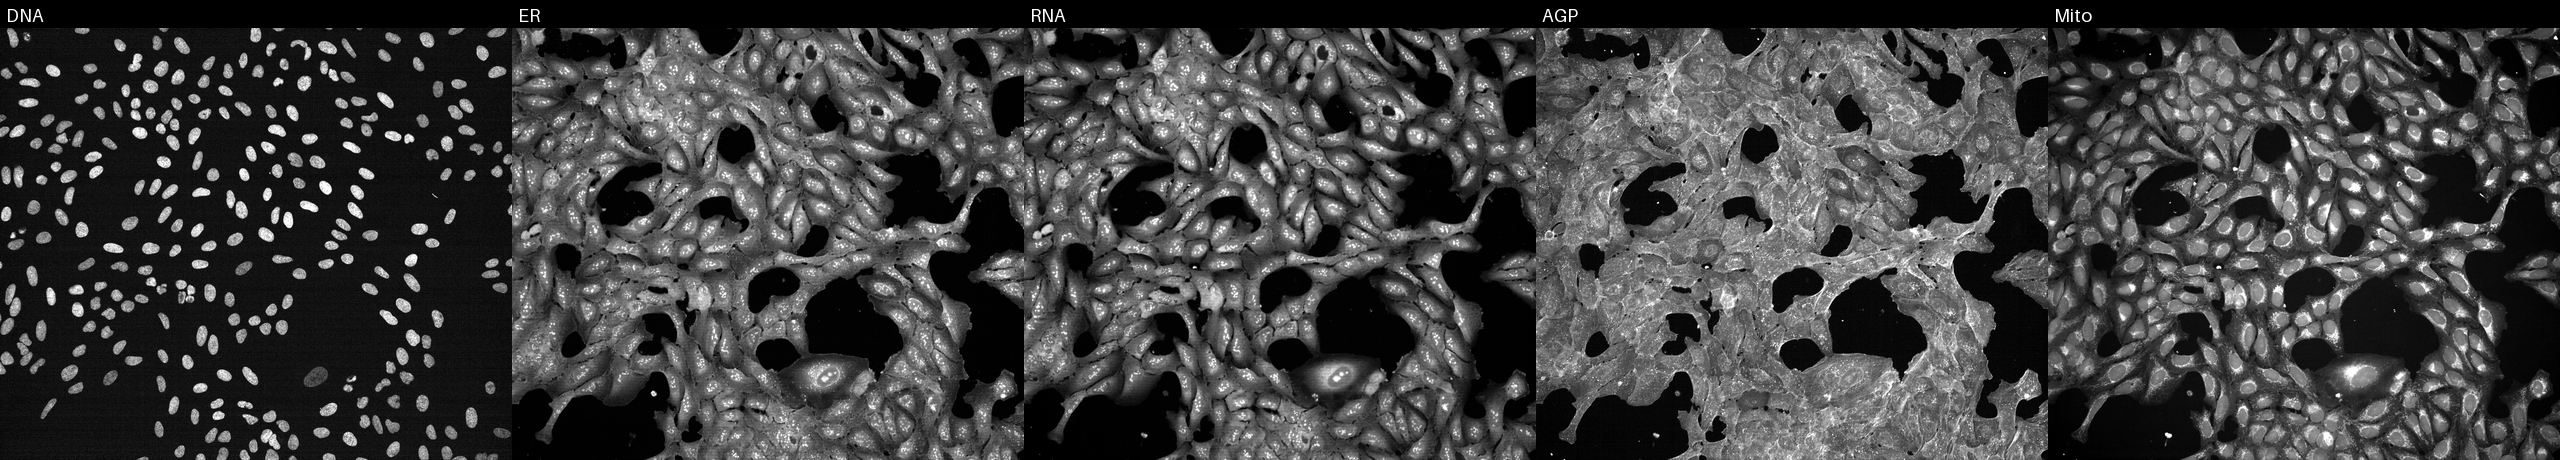
Channels (left→right): DNA, ER, RNA, AGP, and Mito. U2OS osteosarcoma cells perturbed with a small-molecule compound (InChIKey ZJVFLBOZORBYFE-UHFFFAOYSA-N) [SMILES: CC(C)C(=O)c1c(C(C)C)nn2ccccc12]. Cell Painting assay, JUMP-CP dataset. Source 7, plate CP2-SC1-25, well D01.